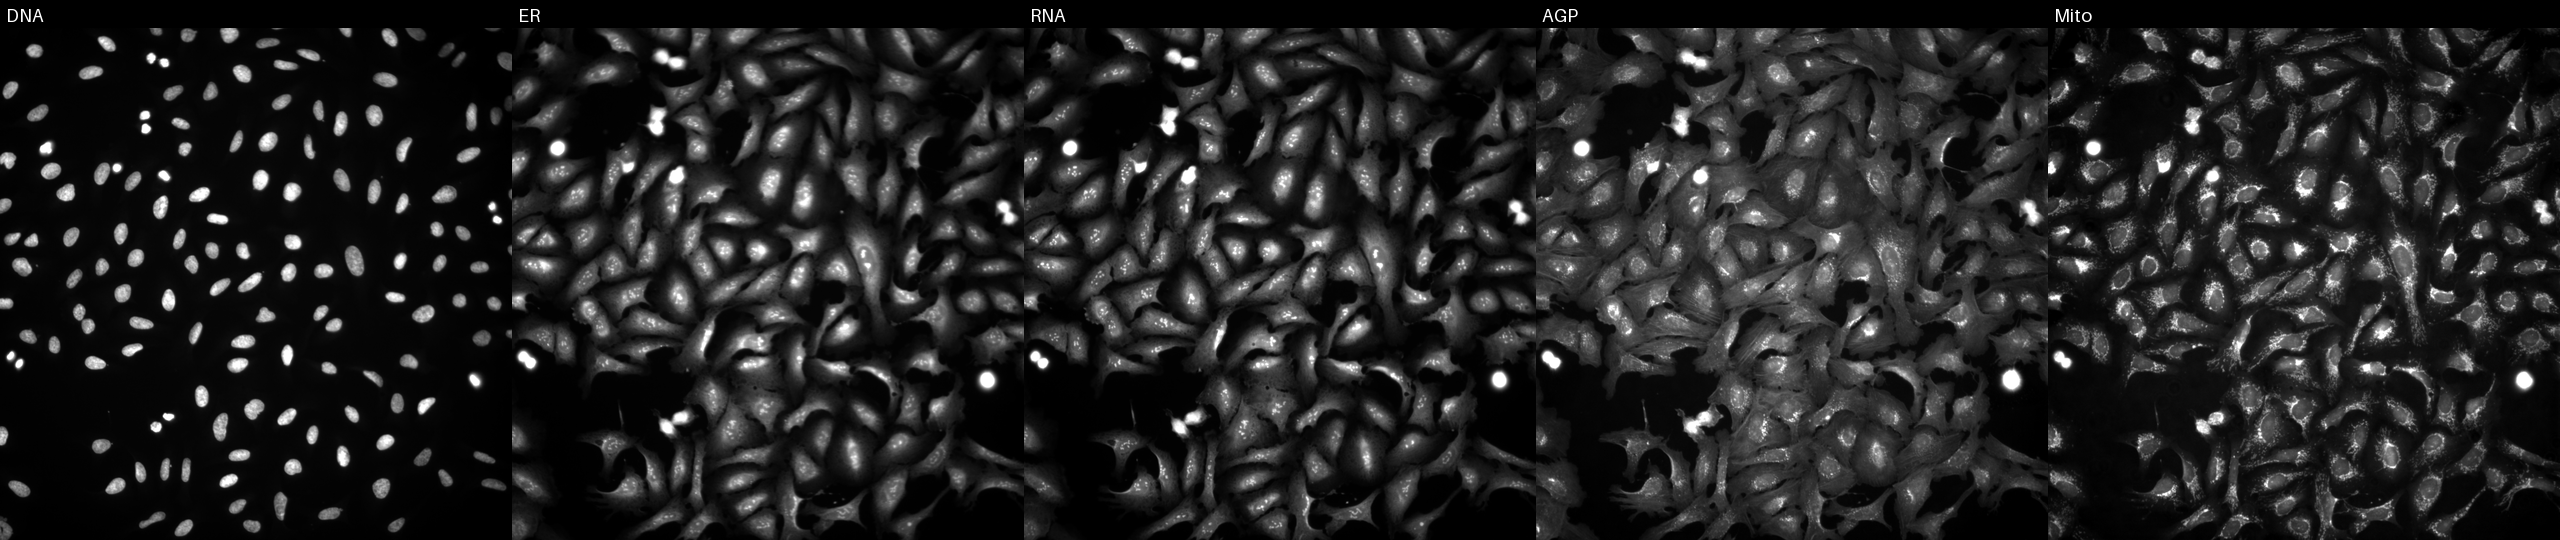
This image strip shows the five Cell Painting channels for a single field of U2OS cells overexpressing TNFSF12 via ORF transduction (JUMP id JCP2022_909525). The five panels, left to right, show DNA (nuclei); ER (endoplasmic reticulum); RNA (nucleoli and cytoplasmic RNA); AGP (actin cytoskeleton, Golgi, and plasma membrane); Mito (mitochondria).